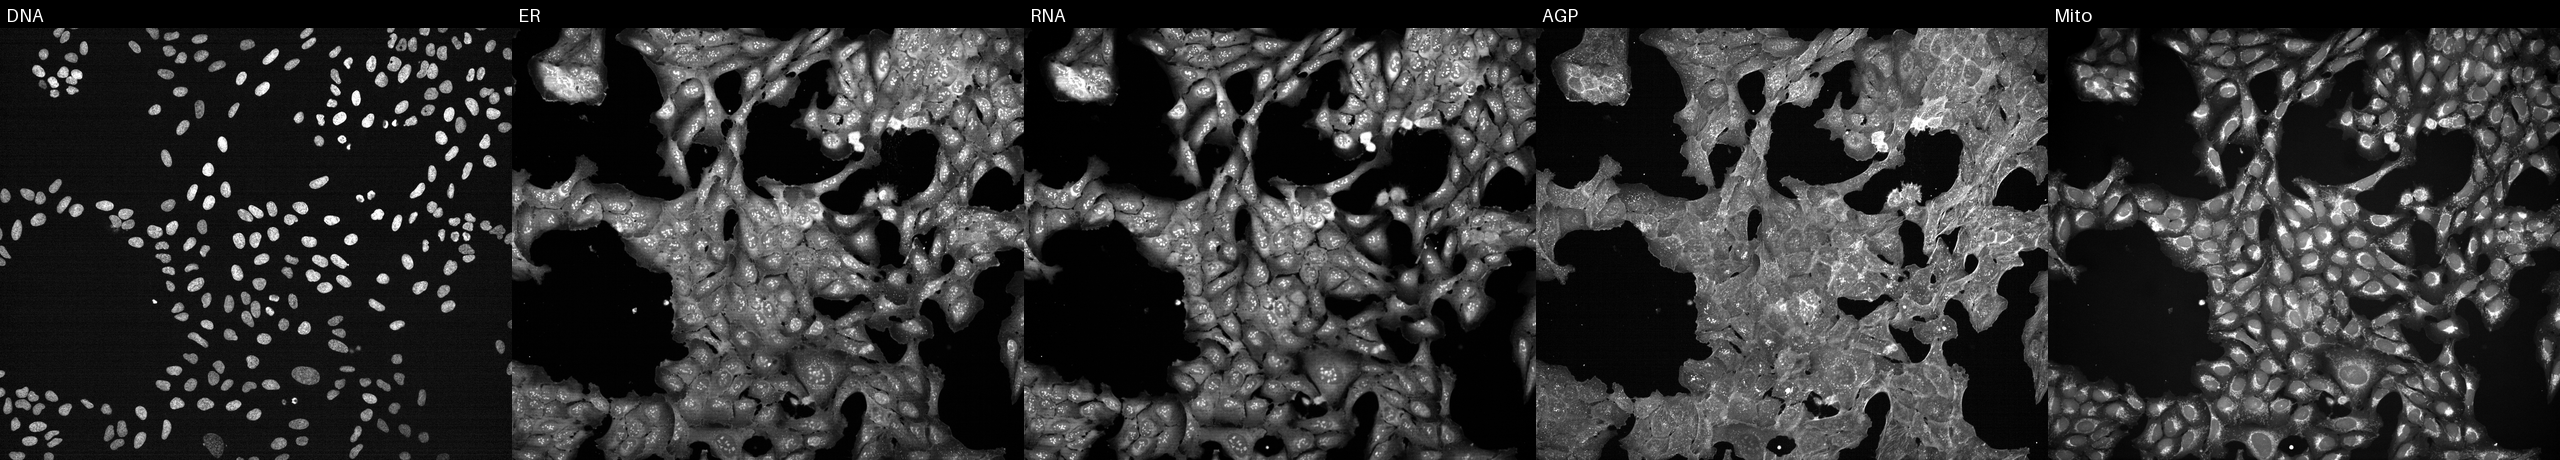
The five panels, left to right, show DNA (nuclei); ER (endoplasmic reticulum); RNA (nucleoli and cytoplasmic RNA); AGP (actin cytoskeleton, Golgi, and plasma membrane); Mito (mitochondria). U2OS osteosarcoma cells exposed to a small-molecule compound (InChIKey QVZCXCJXTMIDME-UHFFFAOYSA-N) [SMILES: COc1cc(C(=O)OCCCN2CCCN(CCCOC(=O)c3cc(OC)c(OC)c(OC)c3)CC2)cc(OC)c1OC]. Cell Painting assay, JUMP-CP dataset. Source 7, plate CP3-SC1-25, well L14.